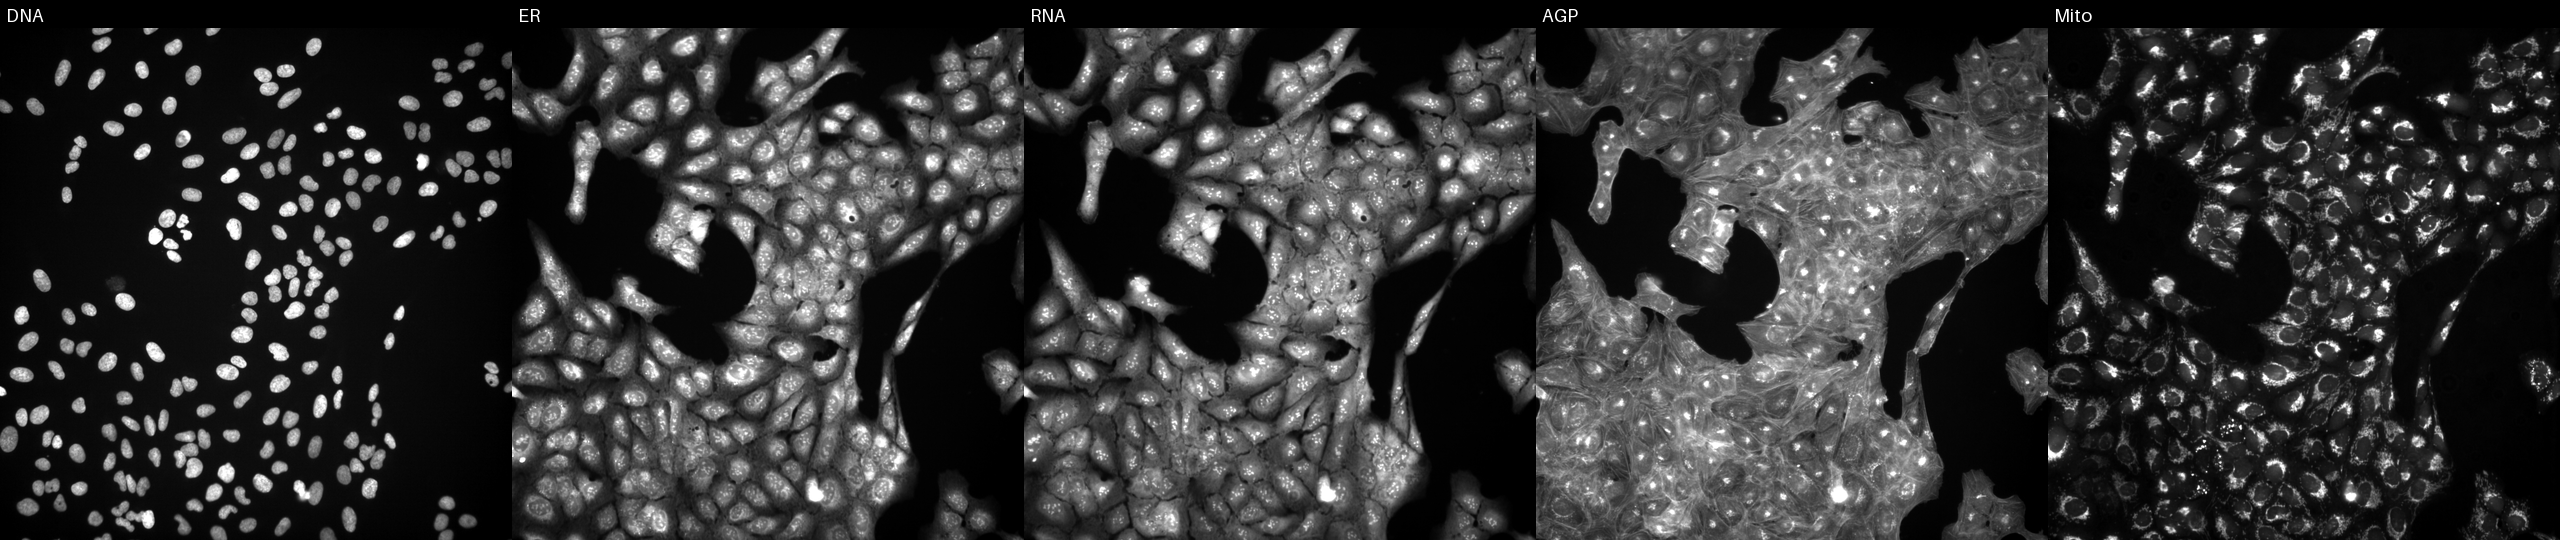
From left to right: DNA, ER, RNA, AGP, and Mito. U2OS osteosarcoma cells exposed to a small-molecule compound [SMILES: COc1ccc(CC(N)C(=O)NC2C(CO)OC(n3cnc4c(N(C)C)ncnc43)C2O)cc1] (JUMP id JCP2022_081430). Cell Painting assay, JUMP-CP dataset.